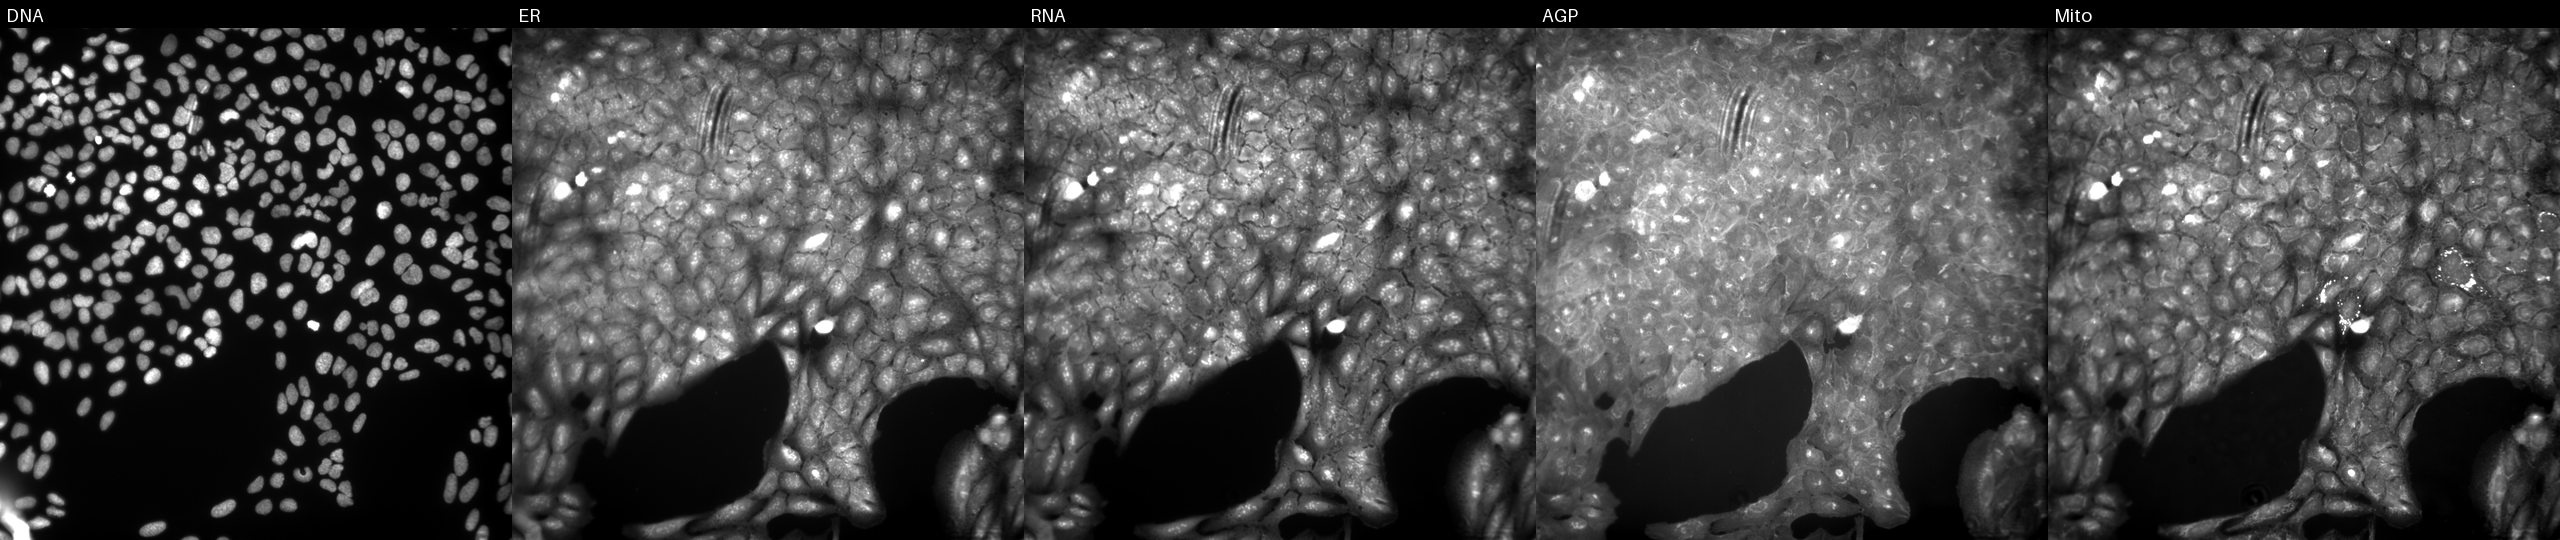
From left to right: DNA (nuclei); ER (endoplasmic reticulum); RNA (nucleoli and cytoplasmic RNA); AGP (actin cytoskeleton, Golgi, and plasma membrane); Mito (mitochondria). U2OS osteosarcoma cells treated with a small-molecule compound (JUMP id JCP2022_016262). Cell Painting assay, JUMP-CP dataset.